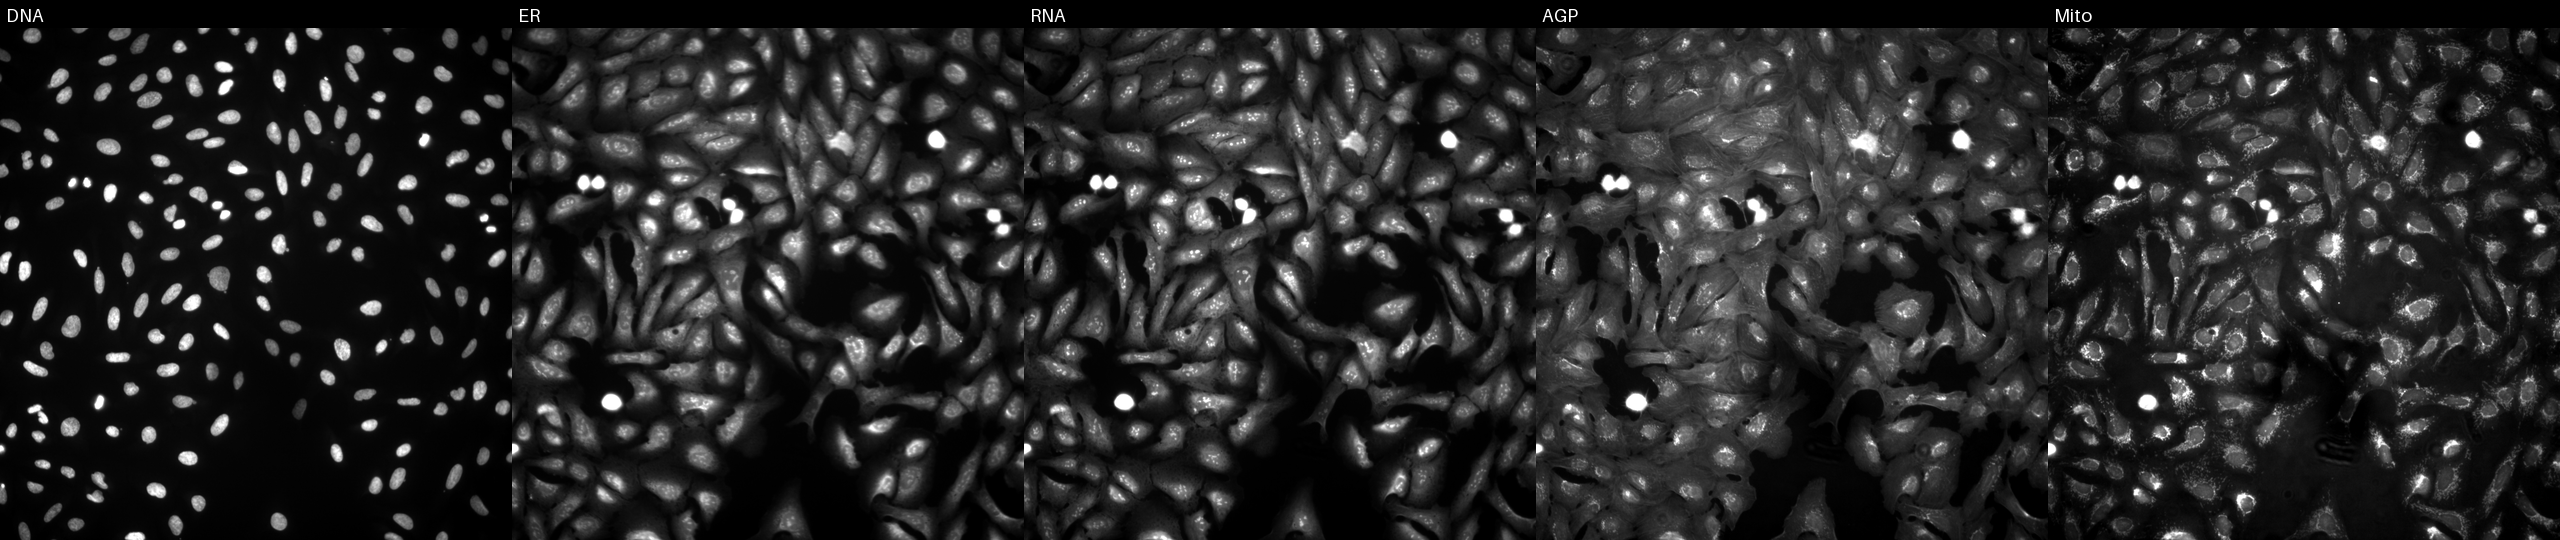
Five-channel Cell Painting image of U2OS cells overexpressing RTN1 via ORF transduction. Panels show, left to right, DNA (nuclei); ER (endoplasmic reticulum); RNA (nucleoli and cytoplasmic RNA); AGP (actin cytoskeleton, Golgi, and plasma membrane); Mito (mitochondria).